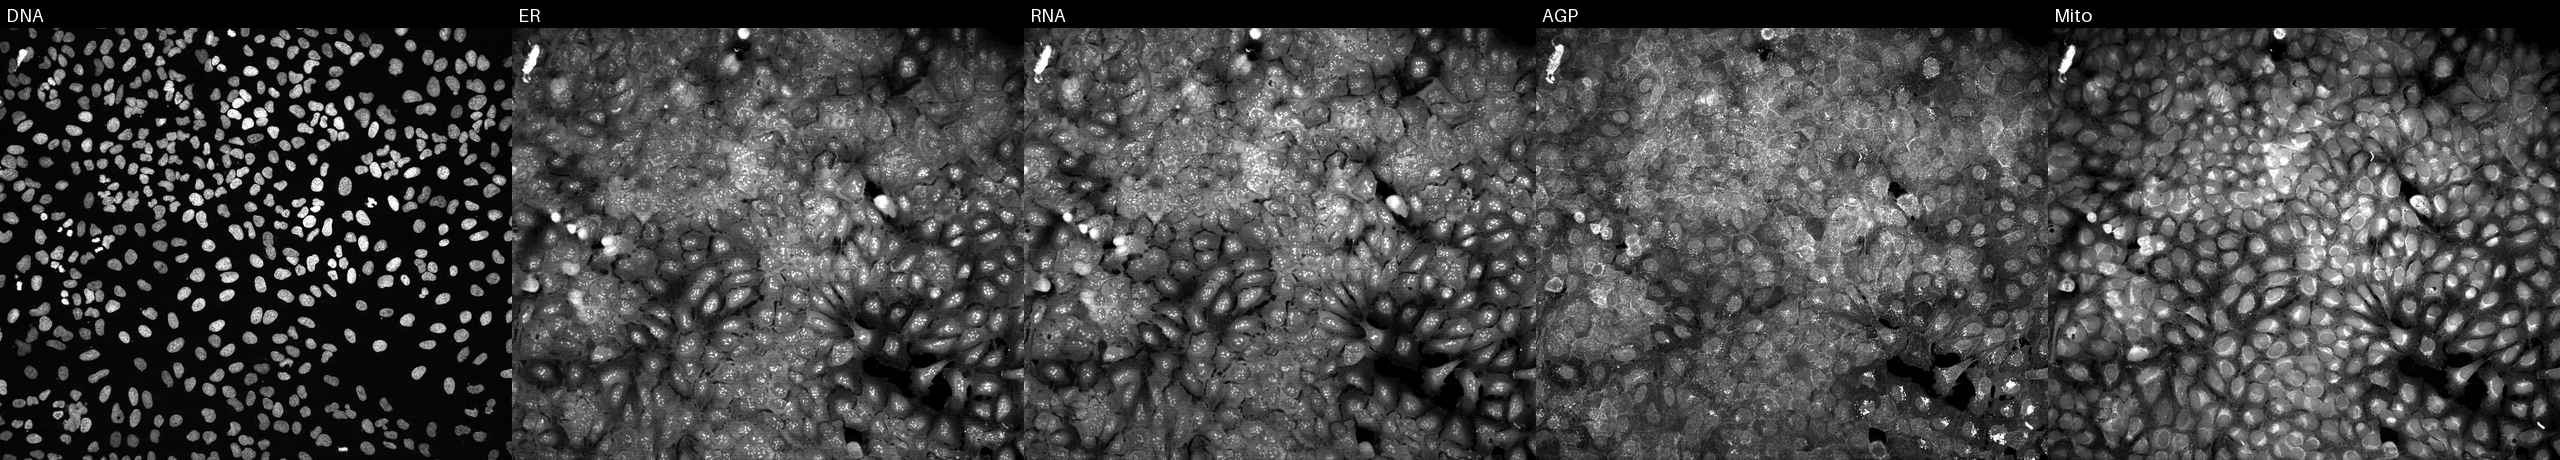
High-content fluorescence microscopy (Cell Painting). Cell line: U2OS. Perturbation: CRISPR-edited to disrupt SLC25A36 (JUMP id JCP2022_806458). The five panels, left to right, show DNA (nuclei); ER (endoplasmic reticulum); RNA (nucleoli and cytoplasmic RNA); AGP (actin cytoskeleton, Golgi, and plasma membrane); Mito (mitochondria).